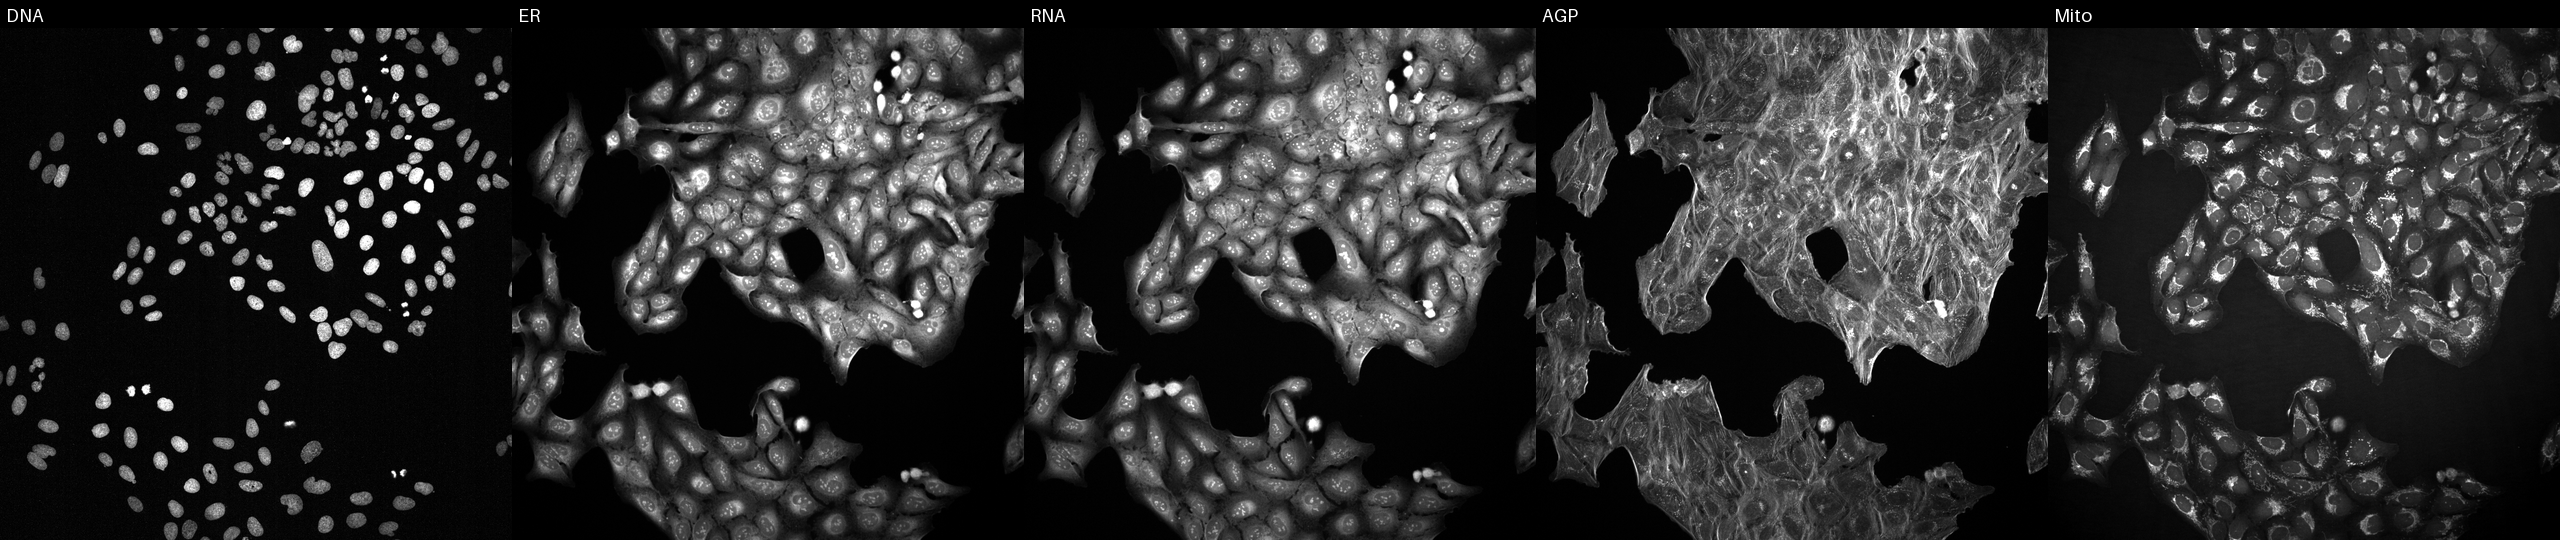
Panels show, left to right, DNA, ER, RNA, AGP, and Mito. U2OS osteosarcoma cells treated with a small-molecule compound (InChIKey HFNKQEVNSGCOJV-UHFFFAOYSA-N) [SMILES: N#CCC(C1CCCC1)n1cc(-c2ncnc3[nH]ccc23)cn1]. Cell Painting assay, JUMP-CP dataset. Source 2, plate 1053600674, well J22.